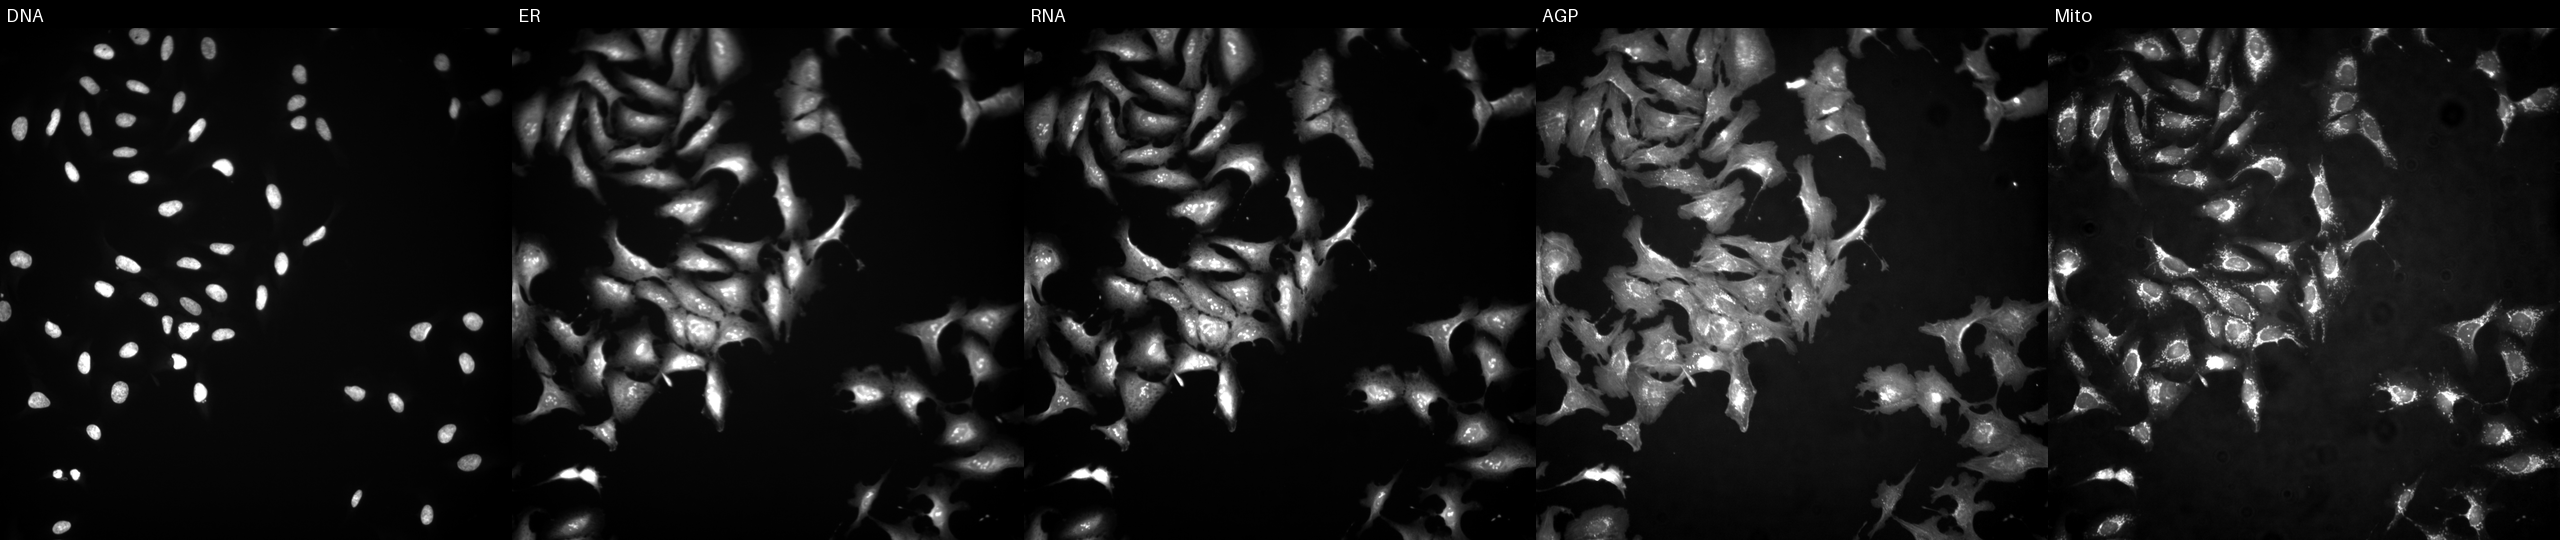
U2OS cells, Cell Painting assay, transduced with an ORF construct for COPS5 (JUMP id JCP2022_902425). The five panels, left to right, show Hoechst 33342, concanavalin A, SYTO 14, phalloidin and WGA, MitoTracker. Each panel is percentile-stretched 16-bit fluorescence. Source 4, plate BR00117035, well C17.